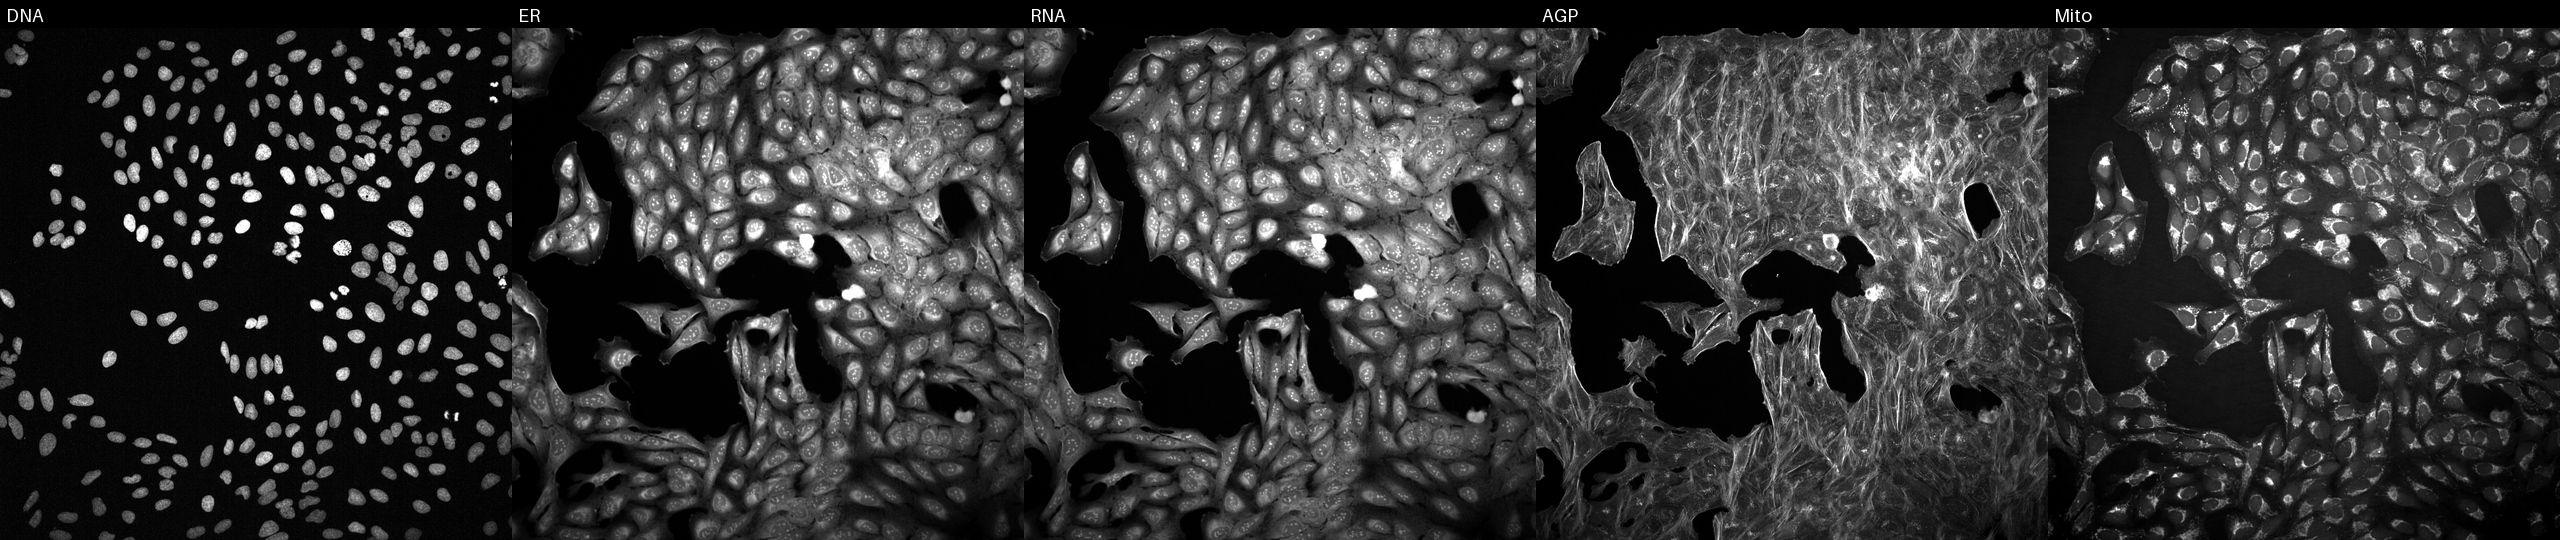
This image strip shows the five Cell Painting channels for a single field of U2OS cells treated with DMSO vehicle only (negative control) (JUMP id JCP2022_033924). Channels (left→right): DNA, ER, RNA, AGP, and Mito.